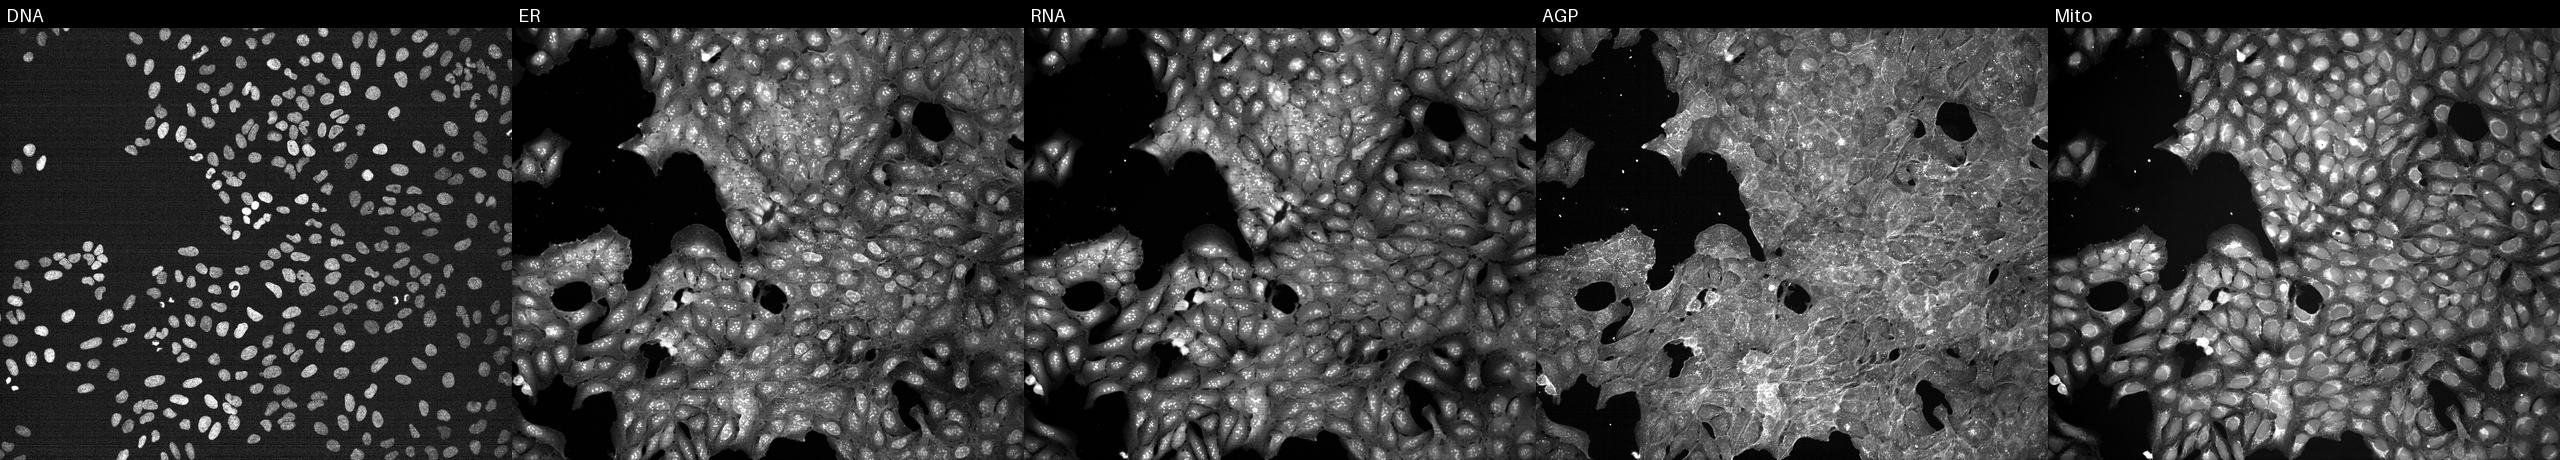
This image strip shows the five Cell Painting channels for a single field of U2OS cells exposed to DMSO alone as a negative control (JUMP id JCP2022_033924). Panels show, left to right, DNA (nuclei); ER (endoplasmic reticulum); RNA (nucleoli and cytoplasmic RNA); AGP (actin cytoskeleton, Golgi, and plasma membrane); Mito (mitochondria). Source 7, plate CP1-SC1-25, well C17.